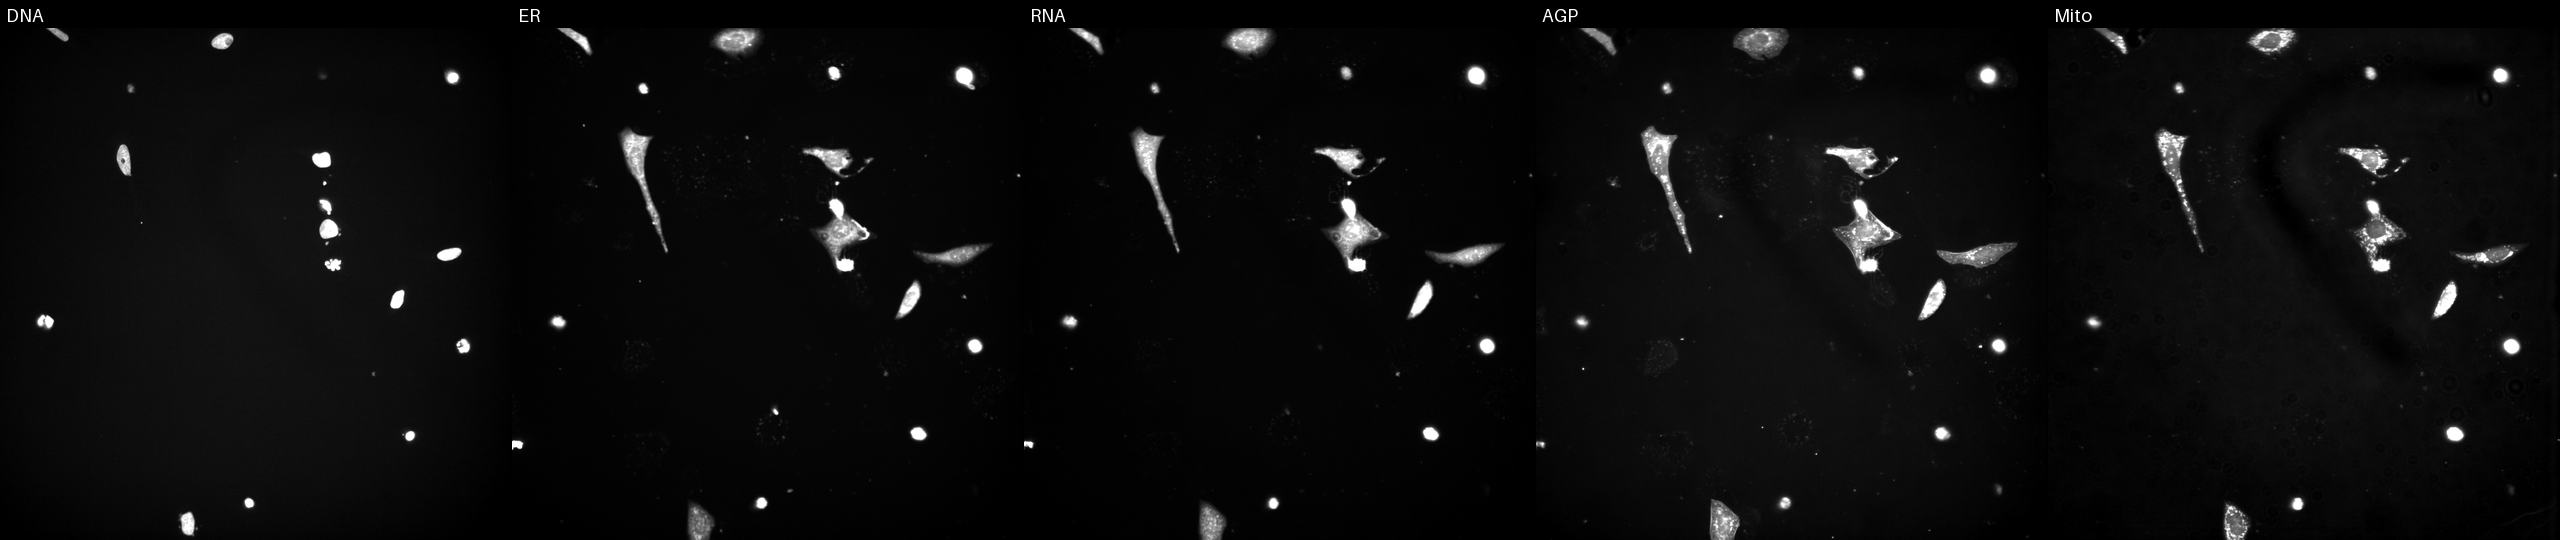
JUMP Cell Painting — TARGET2 plate. U2OS cells perturbed with a small-molecule compound (InChIKey MJSHVHLADKXCML-UHFFFAOYSA-N) (JUMP id JCP2022_054601). Channels (left→right): DNA (nuclei); ER (endoplasmic reticulum); RNA (nucleoli and cytoplasmic RNA); AGP (actin cytoskeleton, Golgi, and plasma membrane); Mito (mitochondria).